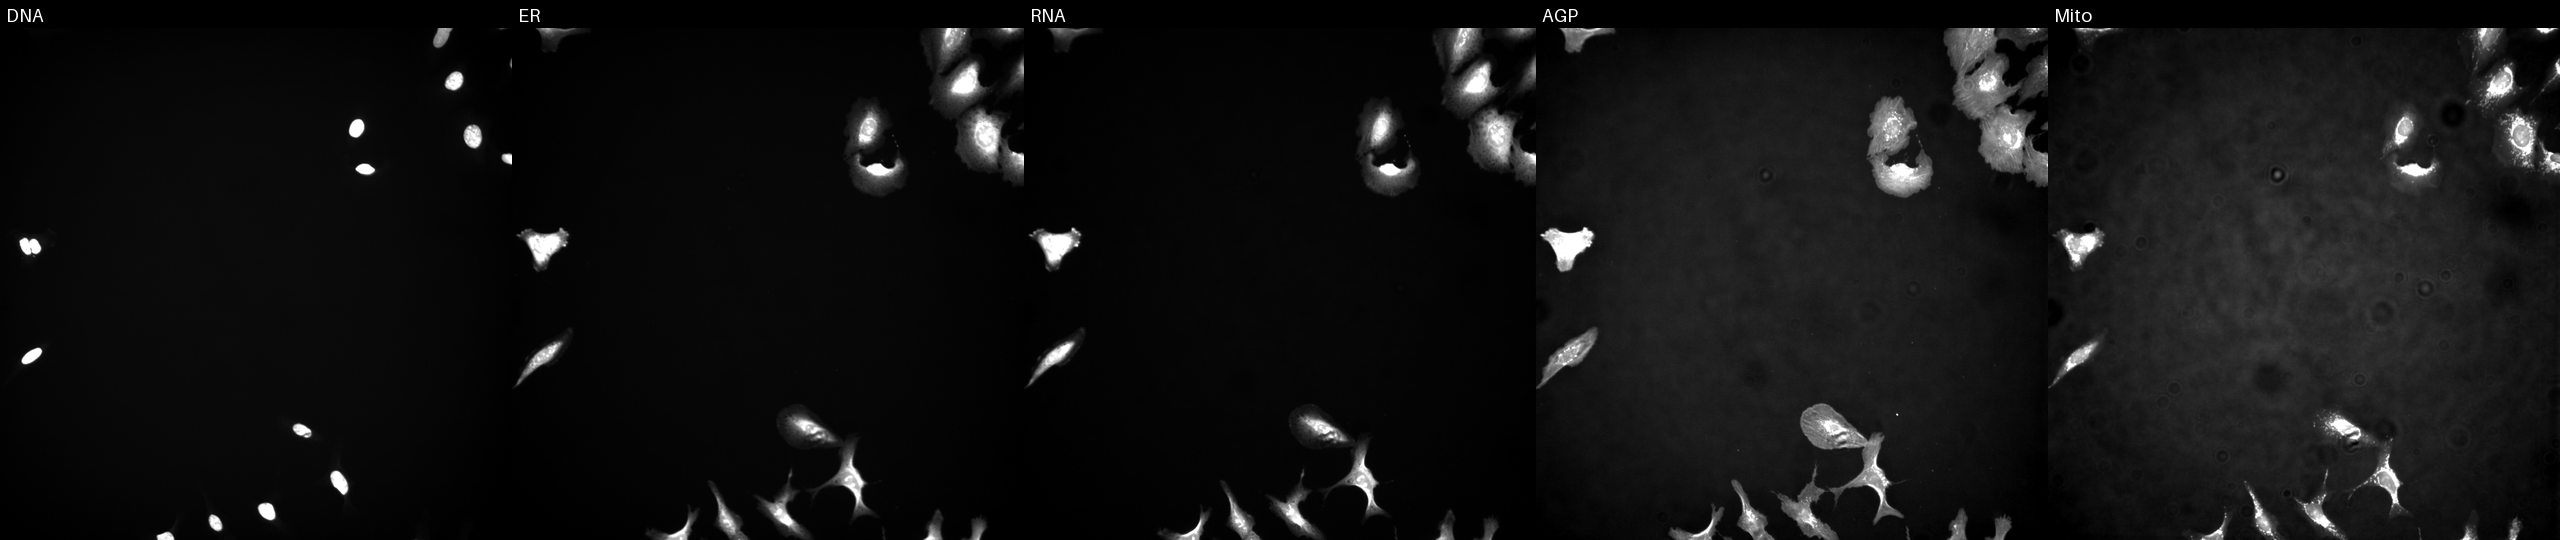
Five-channel Cell Painting image of U2OS cells expressing eGFP (ORF positive control). Channels (left→right): Hoechst 33342, concanavalin A, SYTO 14, phalloidin and WGA, MitoTracker. Source 4, plate BR00123945, well O17.